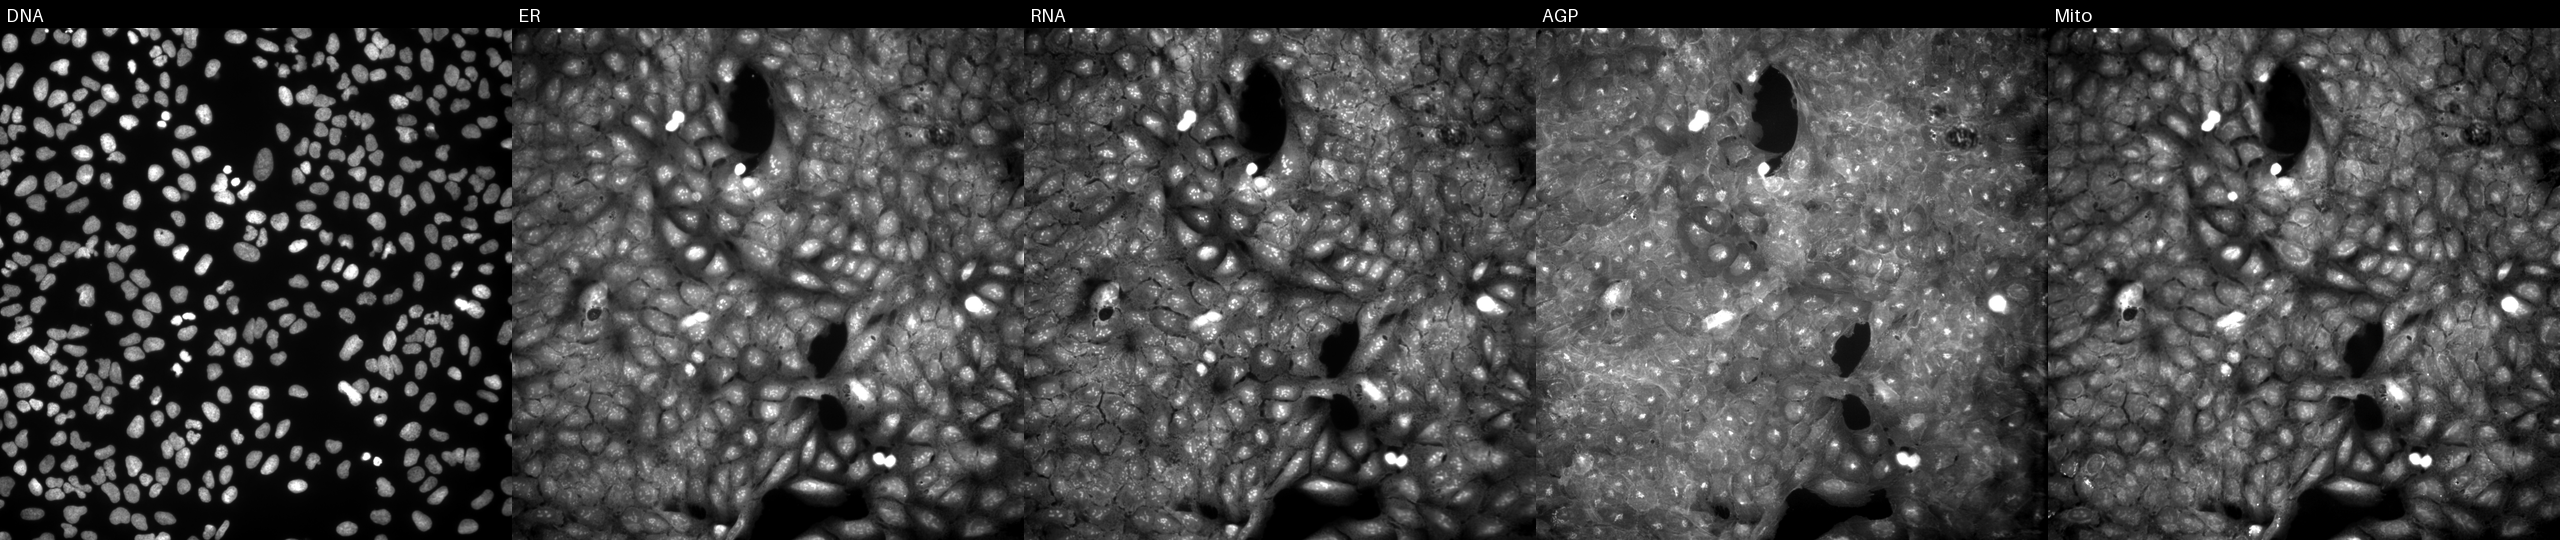
JUMP Cell Painting — COMPOUND plate. U2OS cells perturbed with a small-molecule compound (InChIKey ILKUUNWQEODSNT-UHFFFAOYSA-N) (JUMP id JCP2022_035812). Panels show, left to right, DNA, ER, RNA, AGP, and Mito.